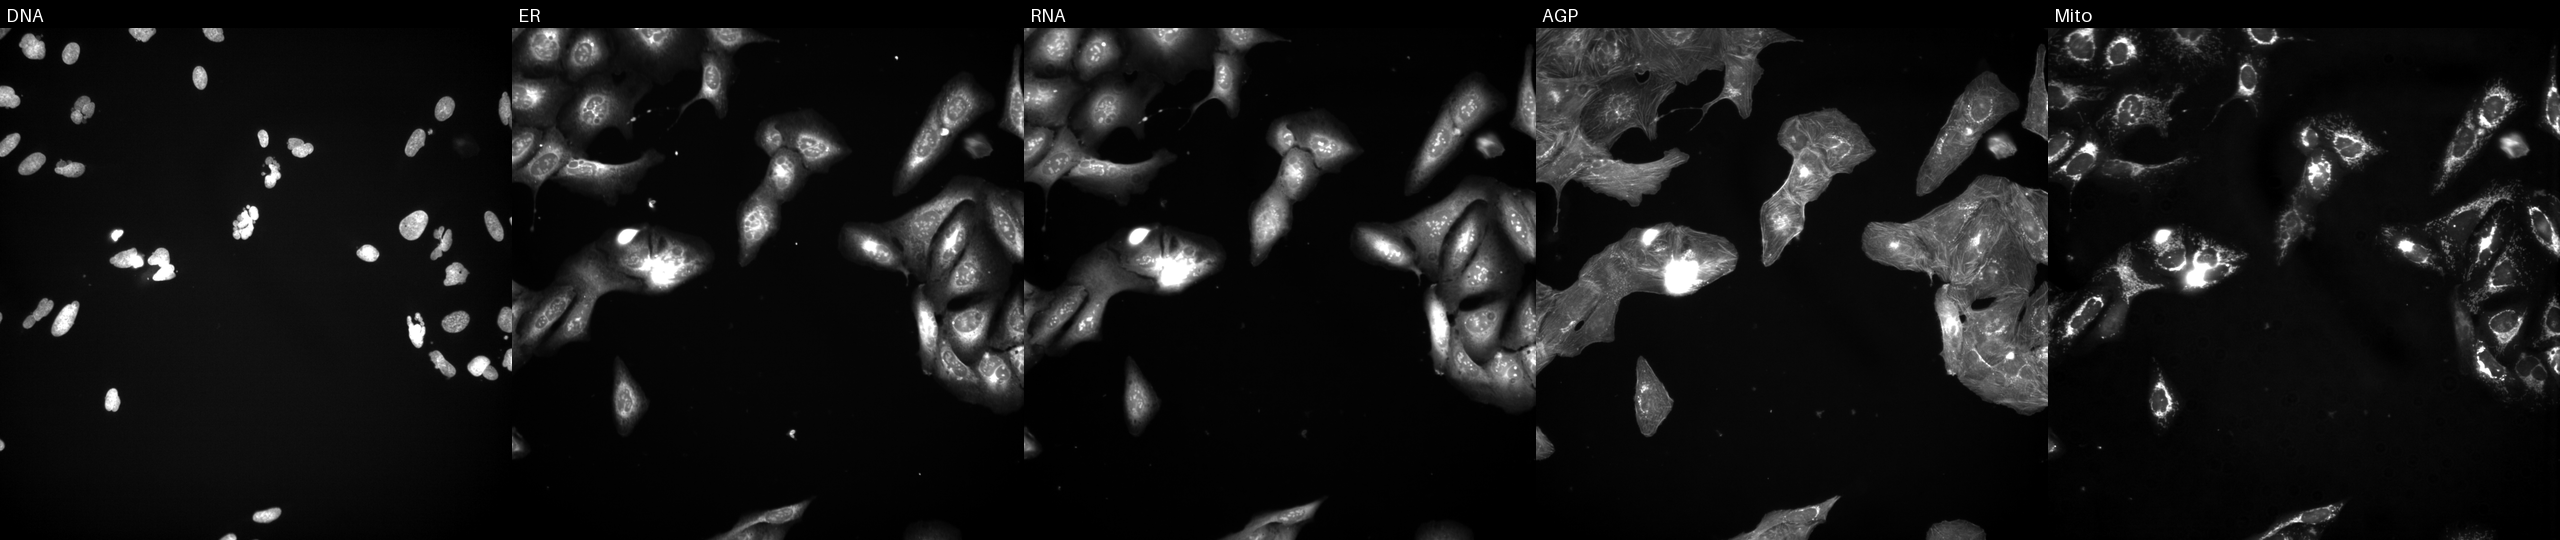
High-content fluorescence microscopy (Cell Painting). Cell line: U2OS. Perturbation: treated with a small-molecule compound (InChIKey KRBSMMVJJVHVCB-UHFFFAOYSA-N). The five panels, left to right, show DNA, ER, RNA, AGP, and Mito.